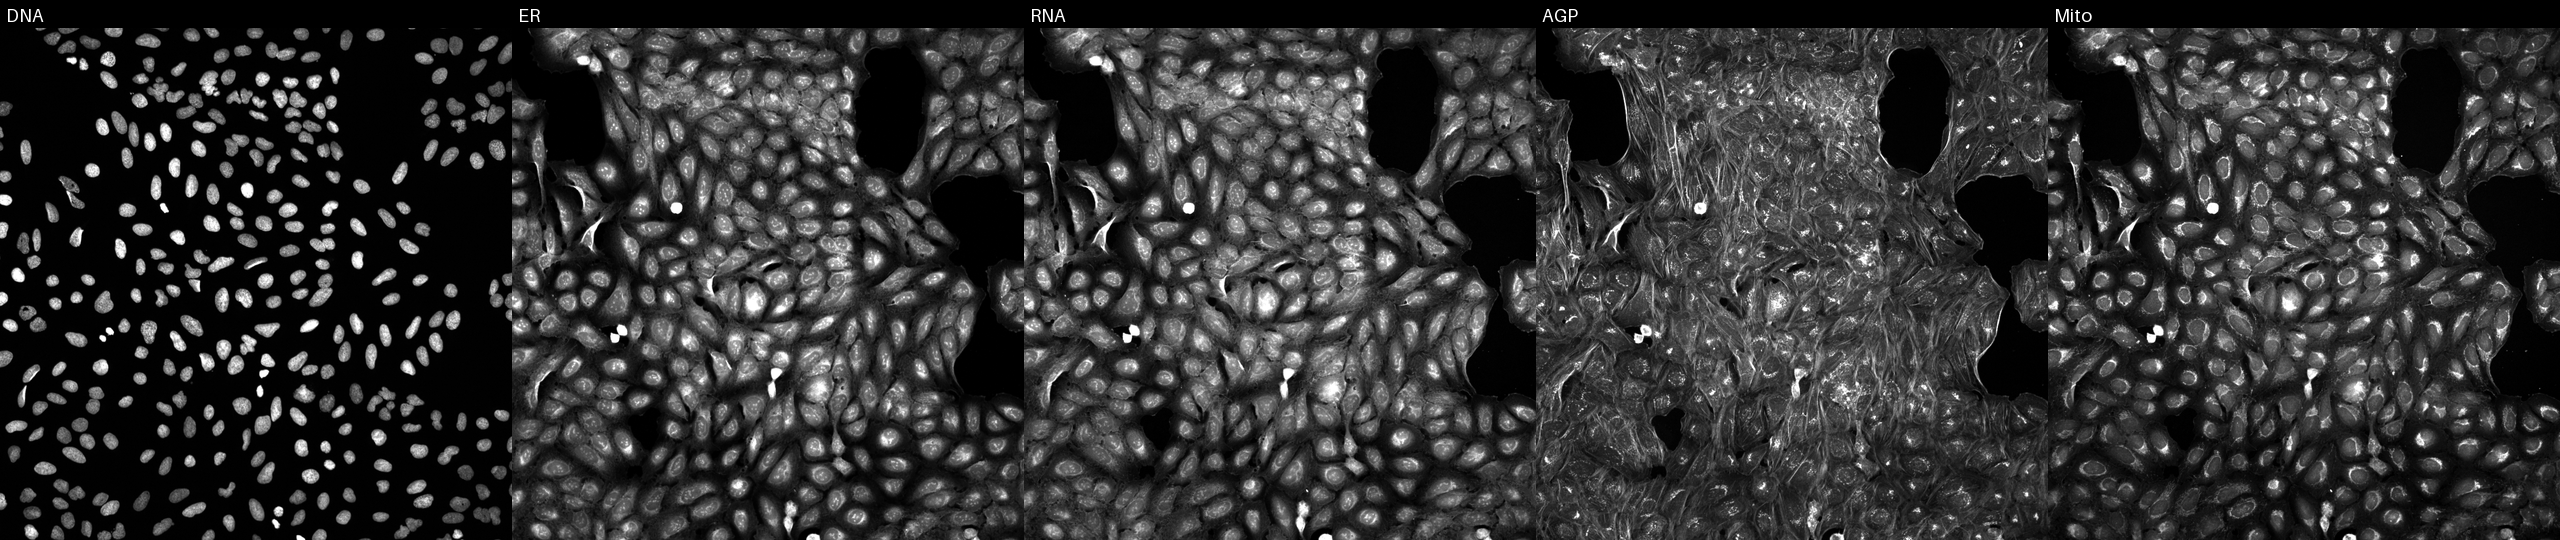
High-content fluorescence microscopy (Cell Painting). Cell line: U2OS. Perturbation: treated with a small-molecule compound (InChIKey HYAPXTNFGNJCGE-UHFFFAOYSA-N) [SMILES: Cc1cc(C)n(CCC(=O)N2CCCCCC2c2nnc(C)o2)n1] (JUMP id JCP2022_033366). Channels (left→right): Hoechst 33342, concanavalin A, SYTO 14, phalloidin and WGA, MitoTracker. Source 5, plate APTJUM106, well E10.